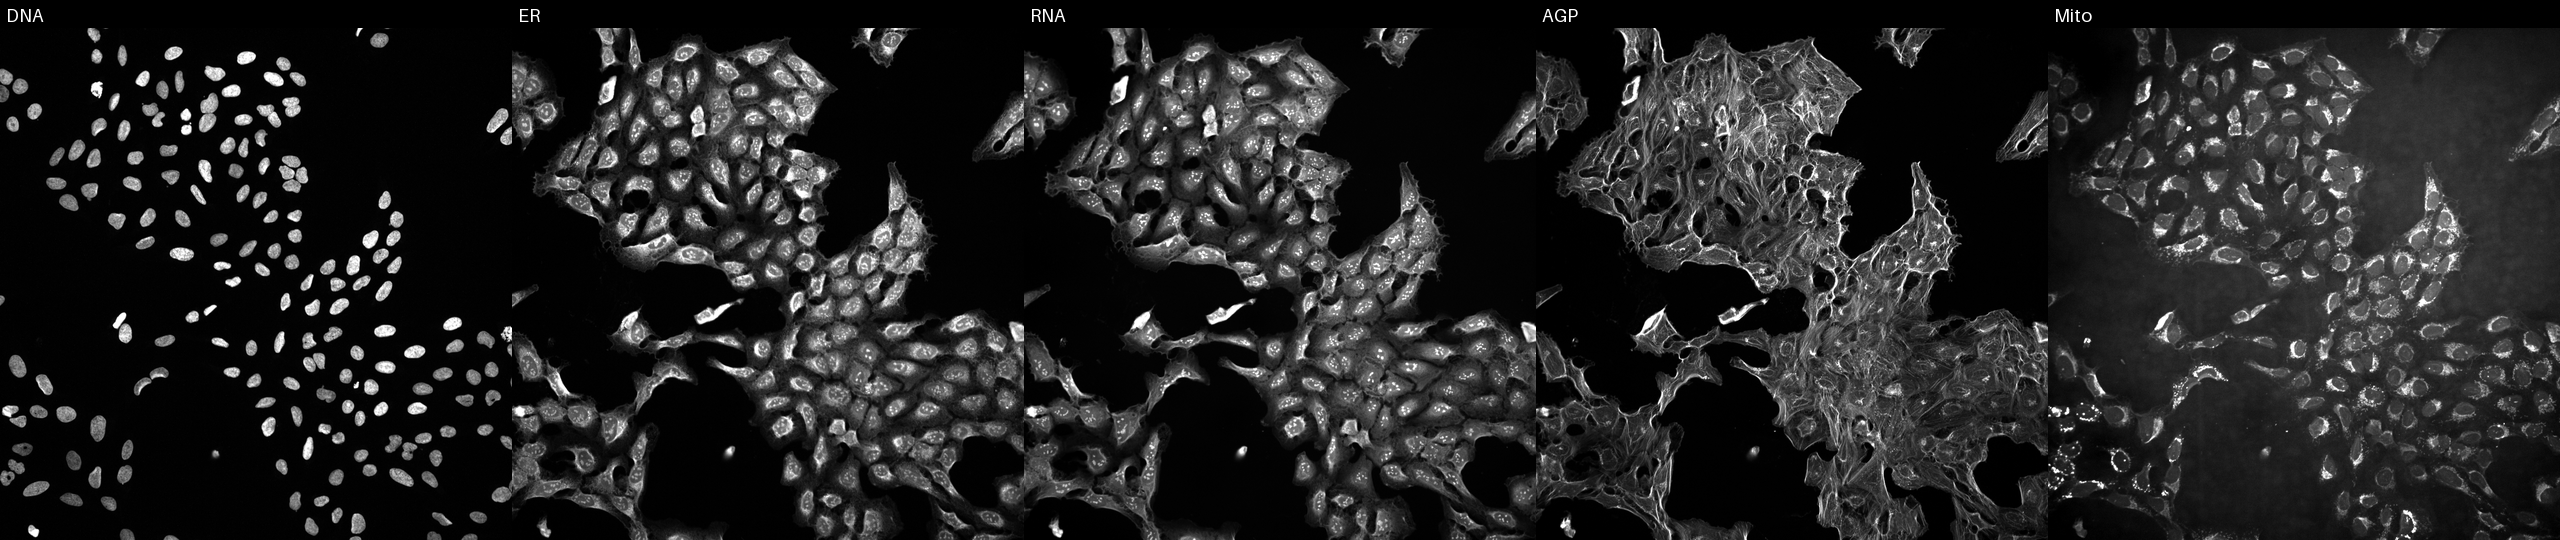
This image strip shows the five Cell Painting channels for a single field of U2OS cells treated with a small-molecule compound (InChIKey FPVKHBSQESCIEP-UHFFFAOYSA-N). Panels show, left to right, DNA (nuclei); ER (endoplasmic reticulum); RNA (nucleoli and cytoplasmic RNA); AGP (actin cytoskeleton, Golgi, and plasma membrane); Mito (mitochondria).